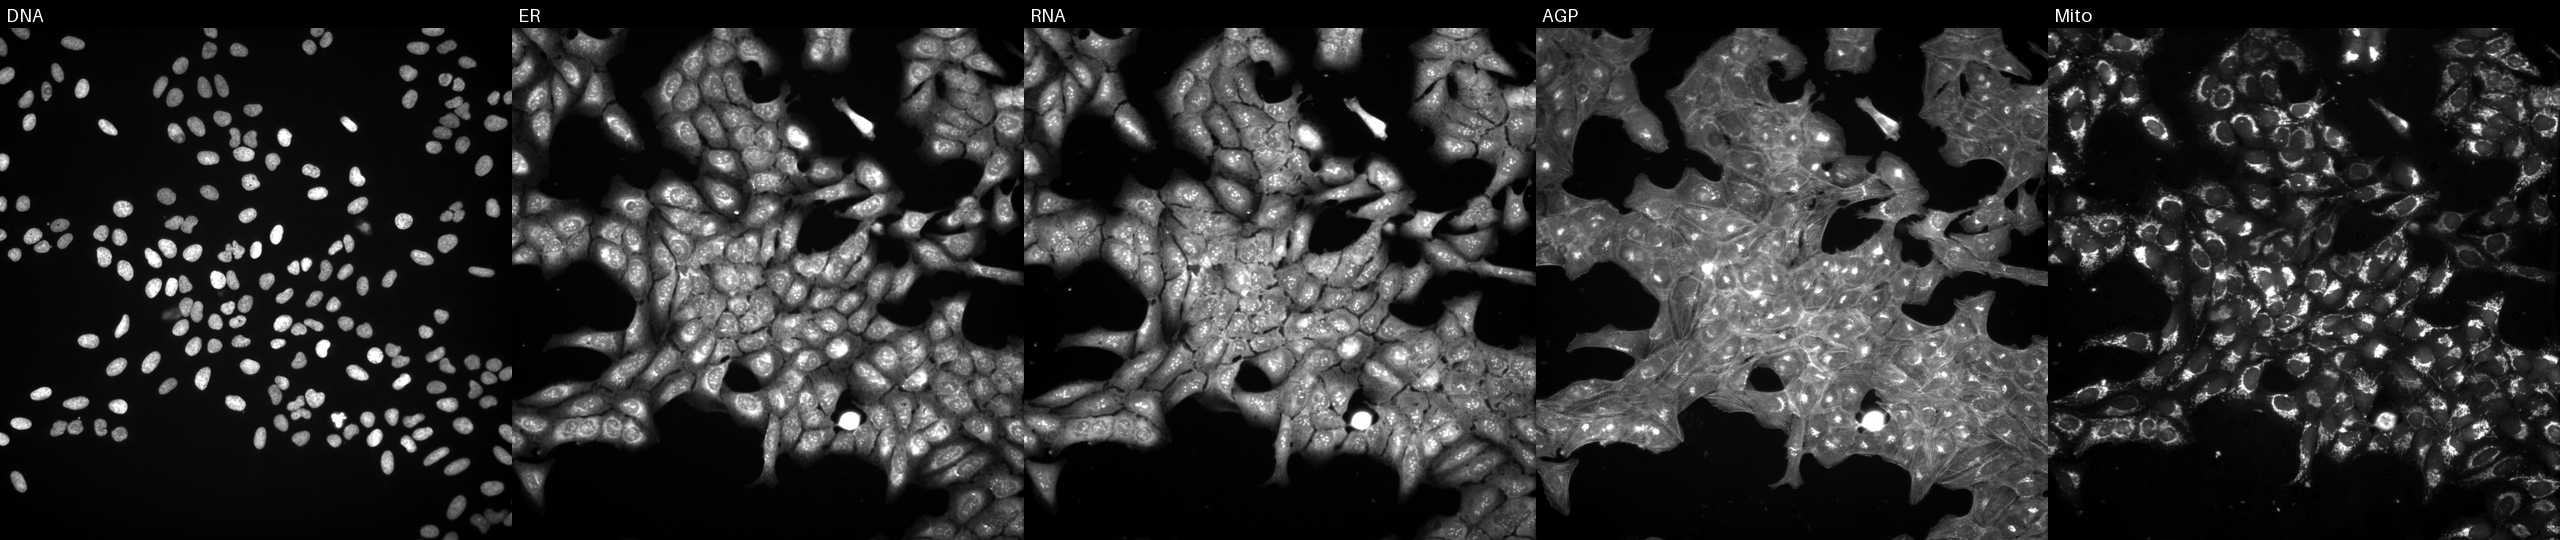
Five-channel Cell Painting image of U2OS cells exposed to a small-molecule compound (InChIKey RWILEQZAPCYZJL-UHFFFAOYSA-N). From left to right: Hoechst 33342, concanavalin A, SYTO 14, phalloidin and WGA, MitoTracker.